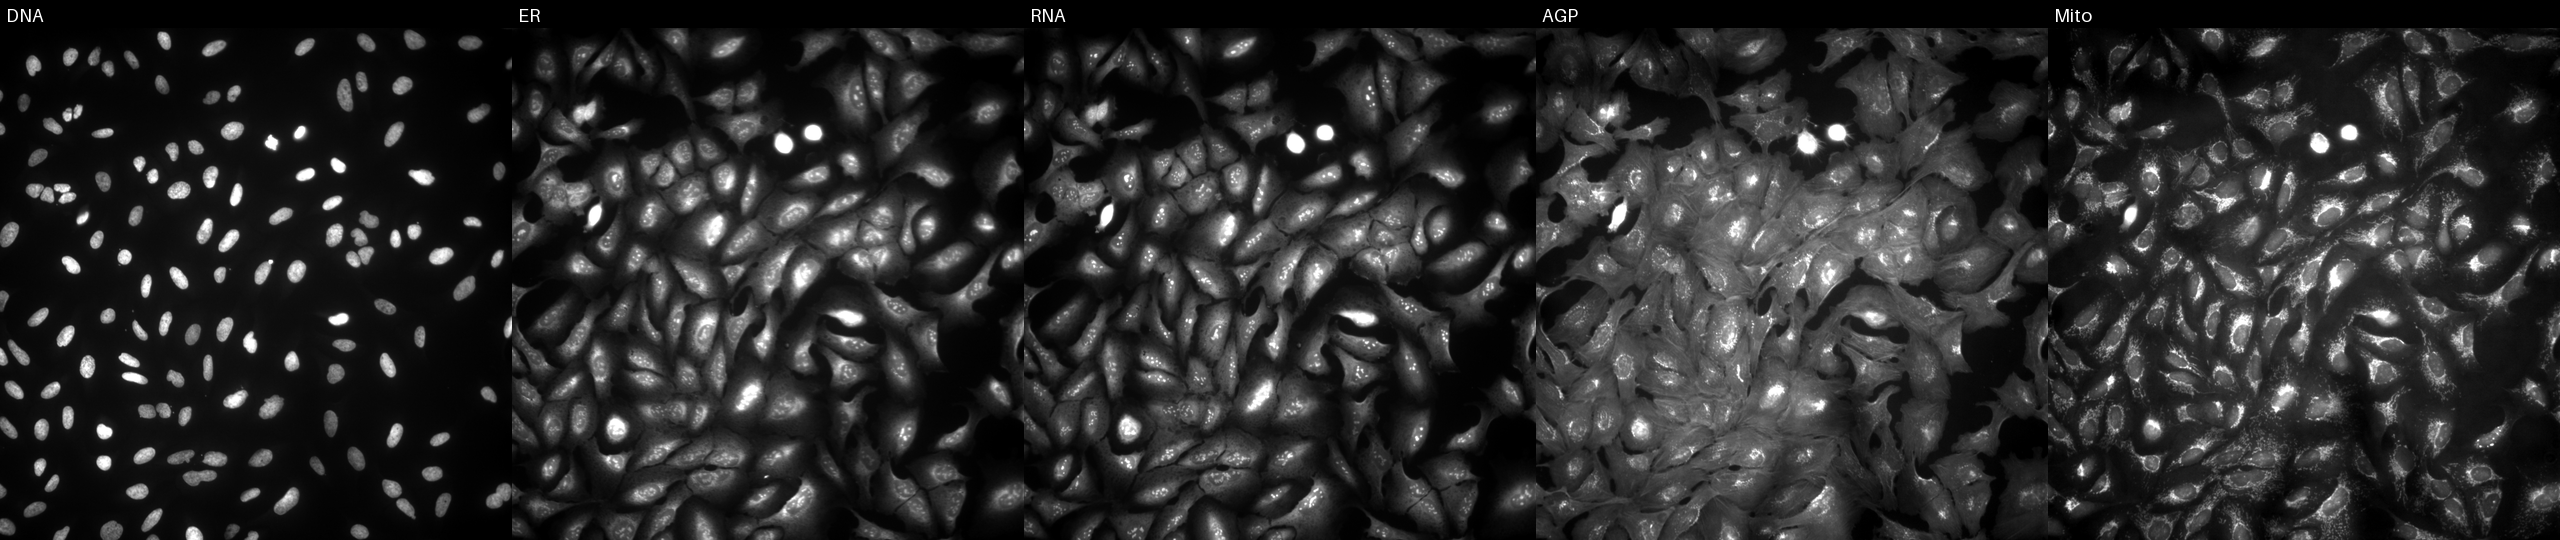
From left to right: DNA, ER, RNA, AGP, and Mito. U2OS osteosarcoma cells with REXO4 overexpressed (ORF). Cell Painting assay, JUMP-CP dataset.